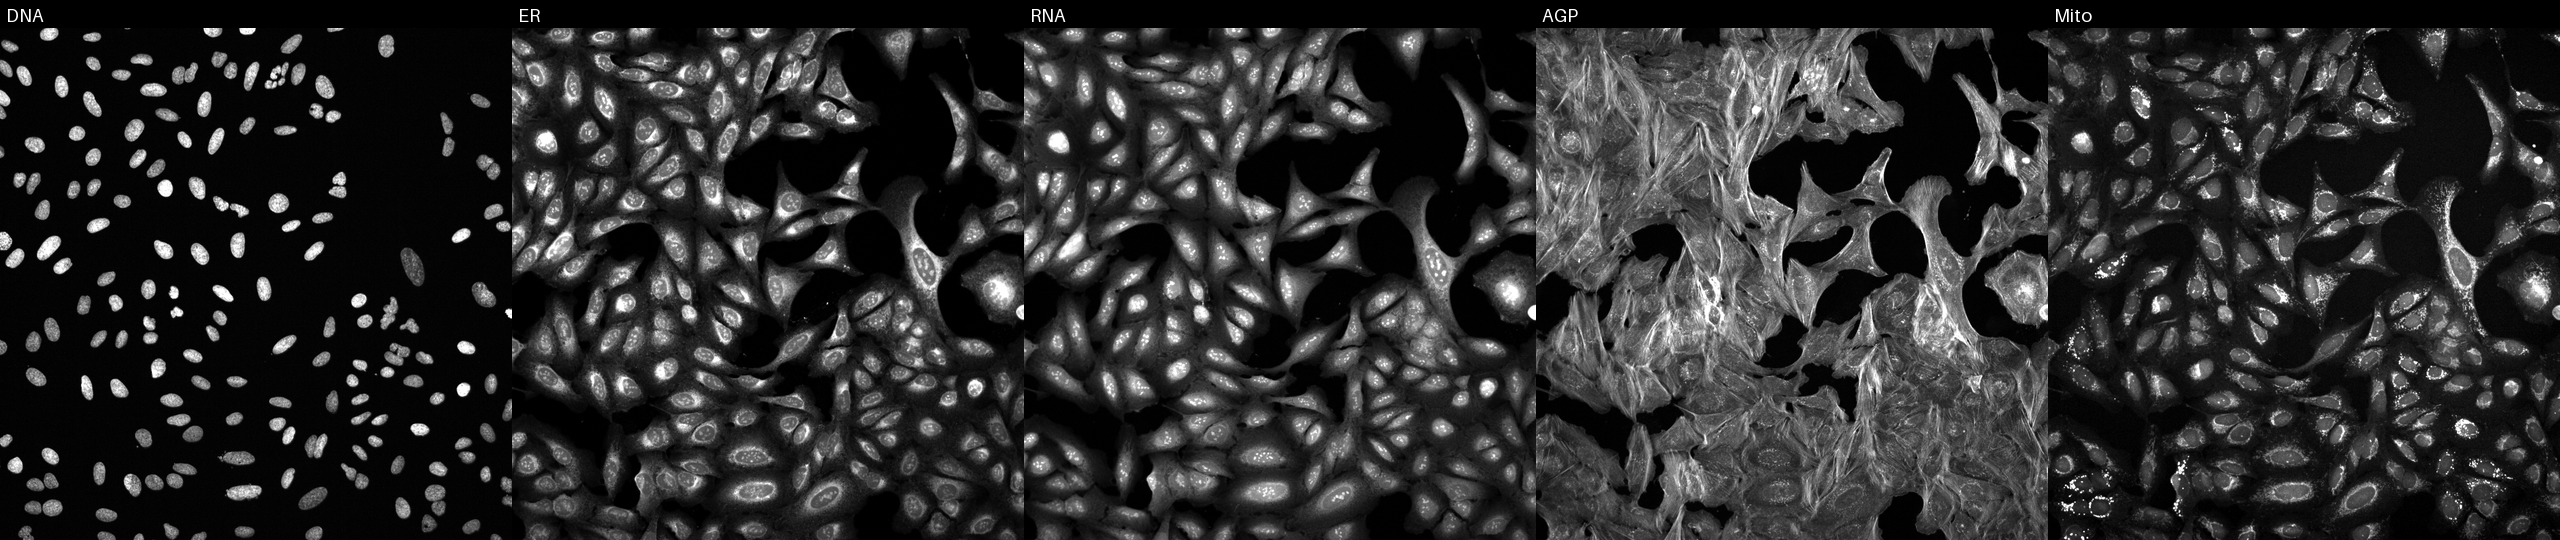
High-content fluorescence microscopy (Cell Painting). Cell line: U2OS. Perturbation: treated with a small-molecule compound. The five panels, left to right, show Hoechst 33342, concanavalin A, SYTO 14, phalloidin and WGA, MitoTracker. Source 6, plate 110000293083, well G18.